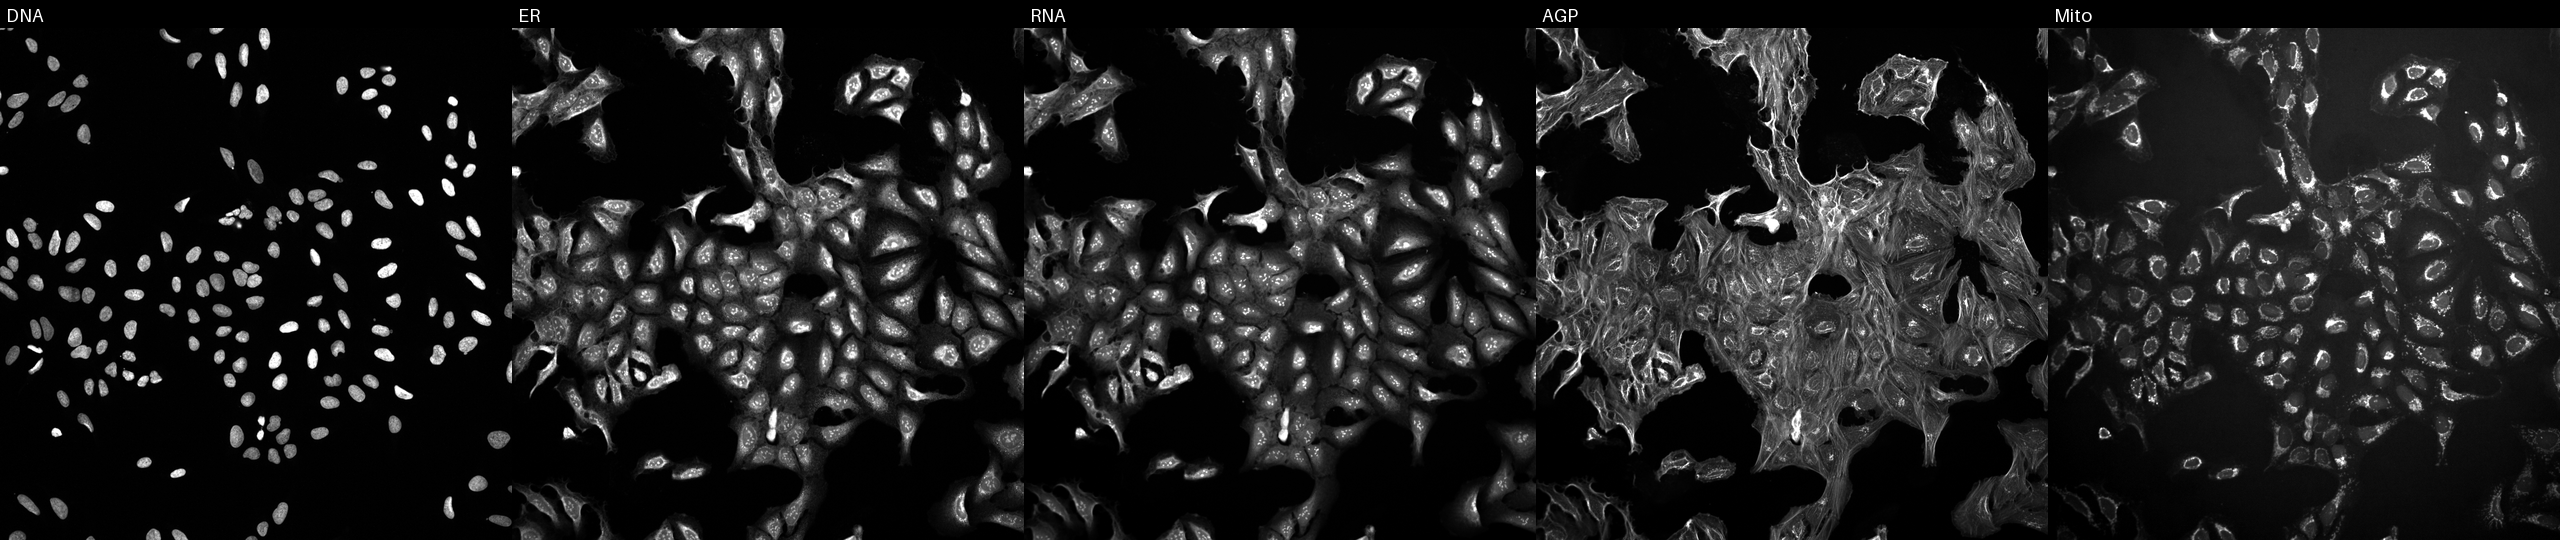
Five-channel Cell Painting image of U2OS cells treated with a small-molecule compound (InChIKey LENZDBCJOHFCAS-UHFFFAOYSA-N) [SMILES: NC(CO)(CO)CO]. From left to right: DNA (nuclei); ER (endoplasmic reticulum); RNA (nucleoli and cytoplasmic RNA); AGP (actin cytoskeleton, Golgi, and plasma membrane); Mito (mitochondria).